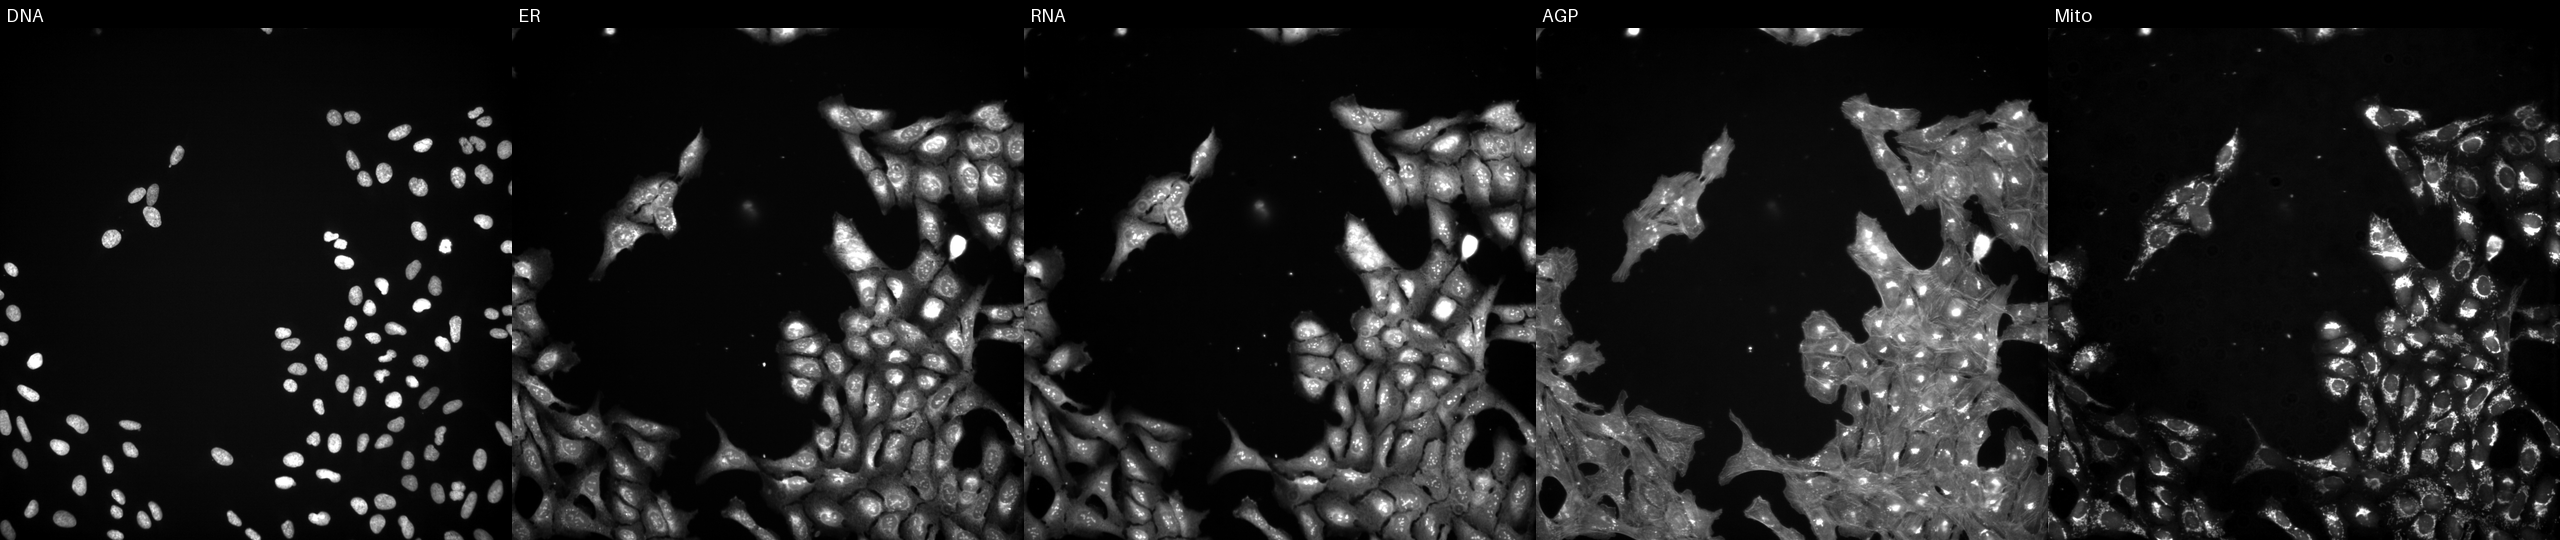
Five-channel Cell Painting image of U2OS cells treated with a small-molecule compound (InChIKey NZMUKOZYCRSZOS-UHFFFAOYSA-N). Panels show, left to right, Hoechst 33342, concanavalin A, SYTO 14, phalloidin and WGA, MitoTracker. Source 3, plate BR5867a3, well J11.